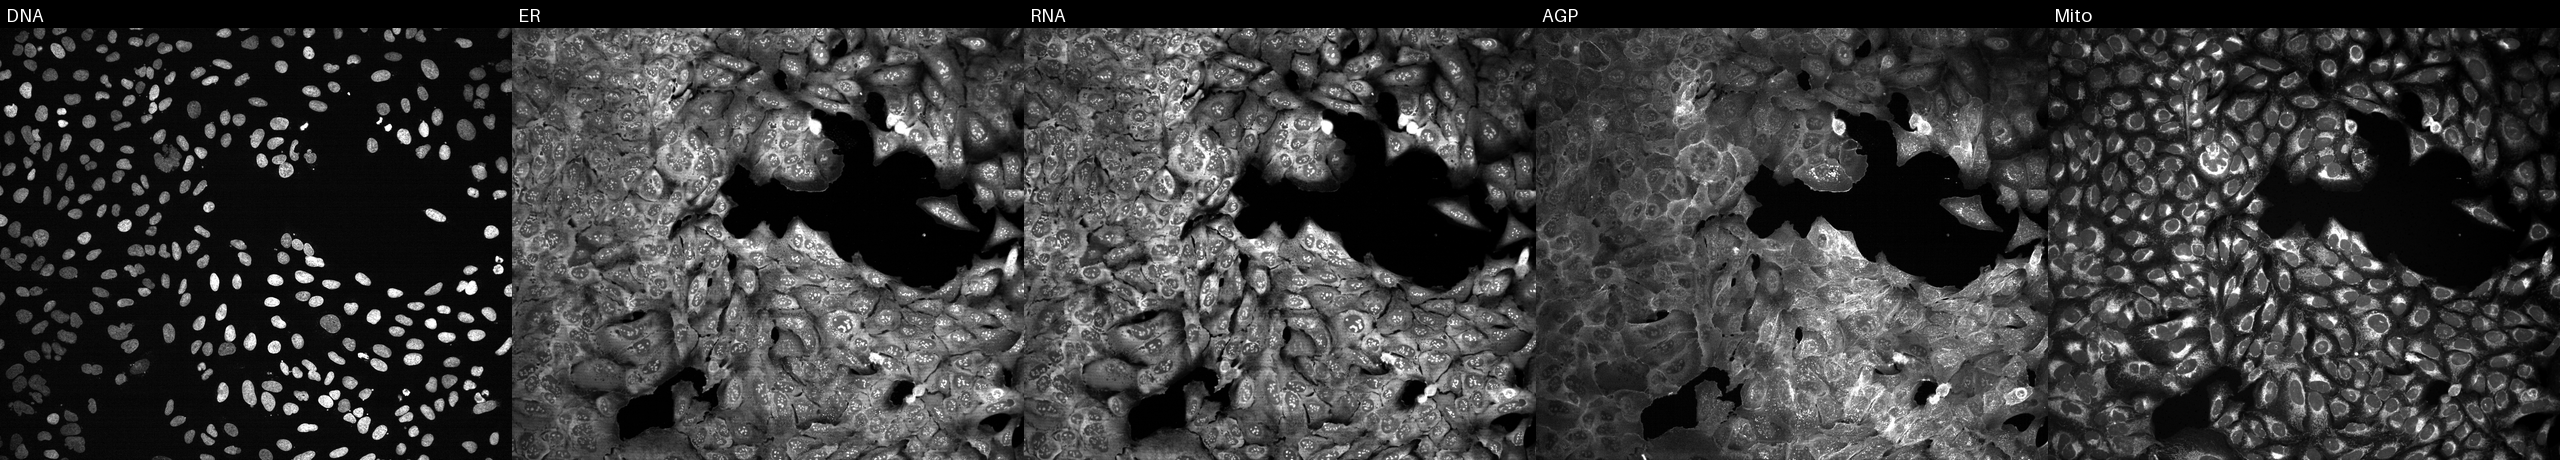
U2OS cells, Cell Painting assay, following CRISPR knockout of CASP8 (JUMP id JCP2022_801069). Panels show, left to right, DNA (nuclei); ER (endoplasmic reticulum); RNA (nucleoli and cytoplasmic RNA); AGP (actin cytoskeleton, Golgi, and plasma membrane); Mito (mitochondria). Each panel is percentile-stretched 16-bit fluorescence.